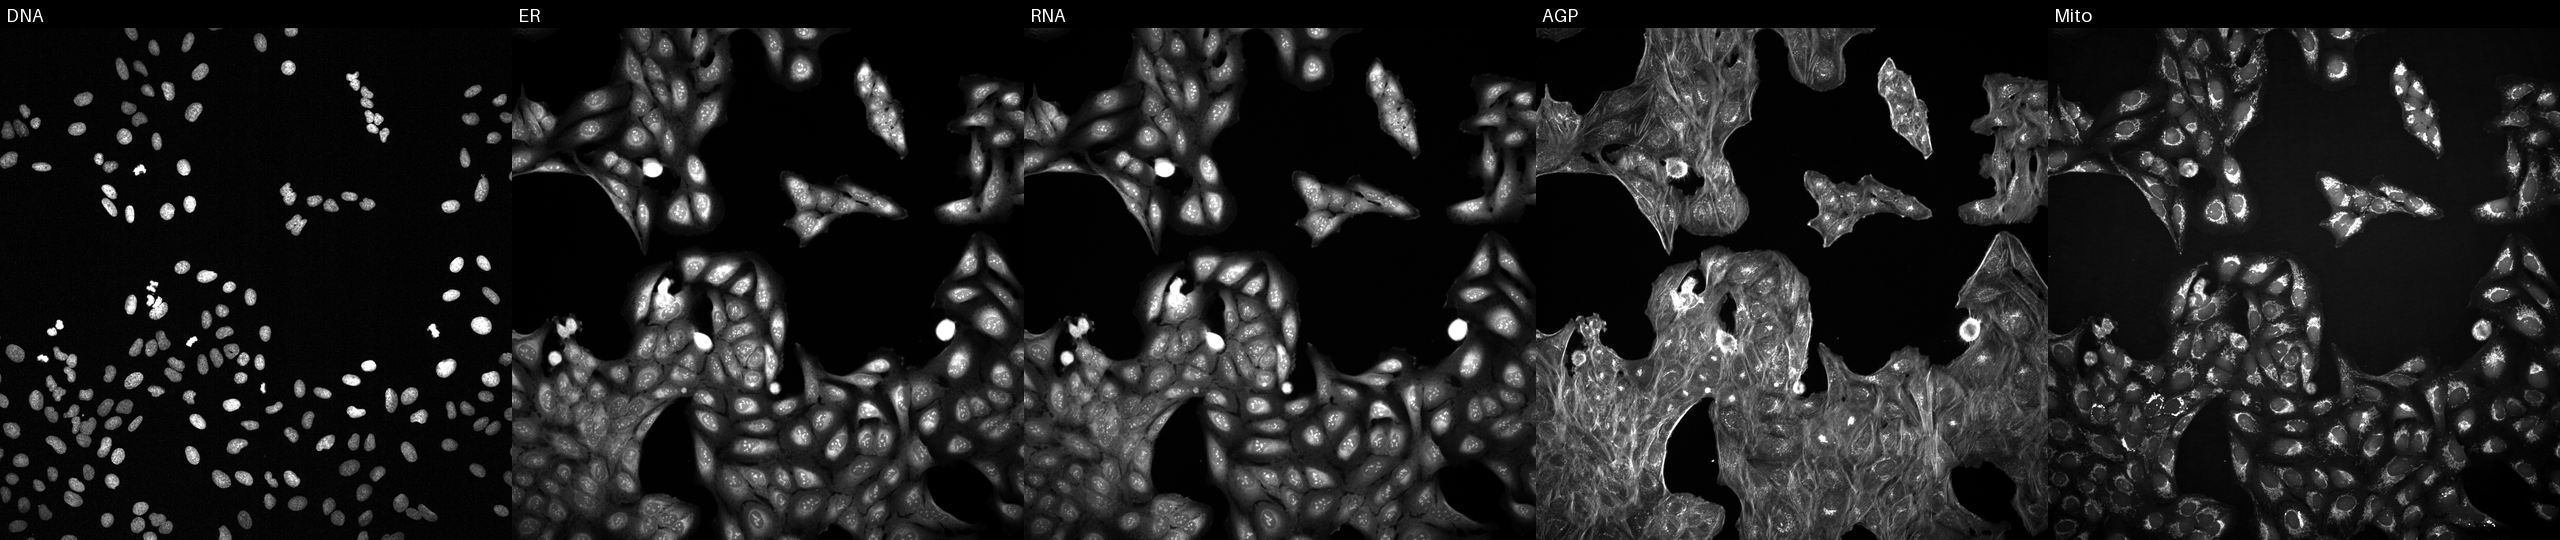
Five-channel Cell Painting image of U2OS cells treated with DMSO vehicle only (negative control) (JUMP id JCP2022_033924). The five panels, left to right, show Hoechst 33342, concanavalin A, SYTO 14, phalloidin and WGA, MitoTracker.